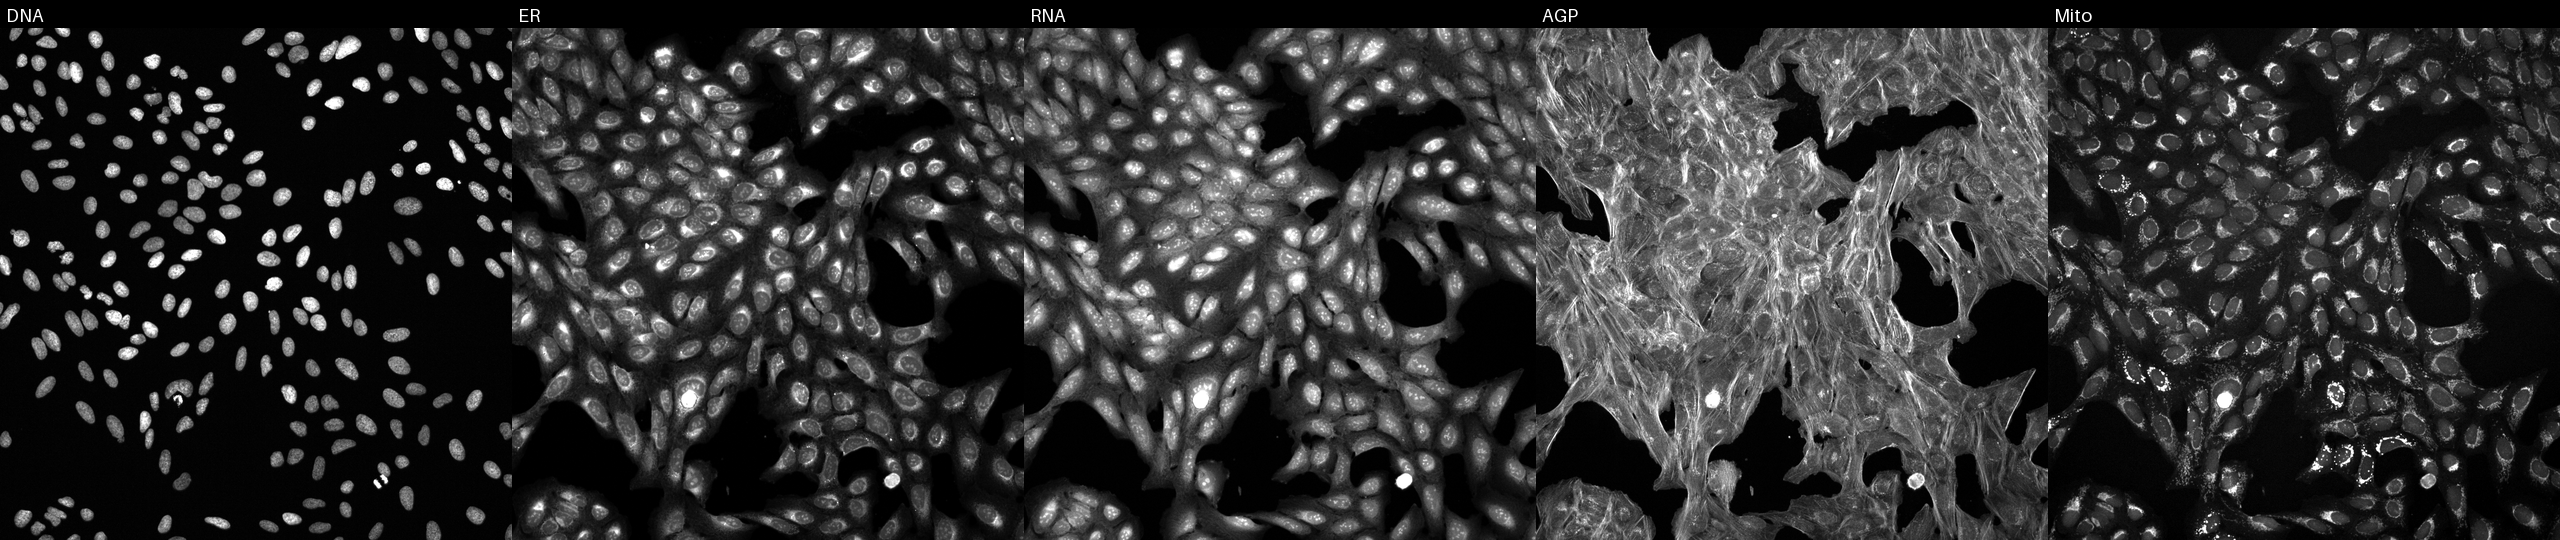
This image strip shows the five Cell Painting channels for a single field of U2OS cells treated with a small-molecule compound (InChIKey GAYMSHKLOZPZTO-UHFFFAOYSA-N). Panels show, left to right, DNA, ER, RNA, AGP, and Mito.